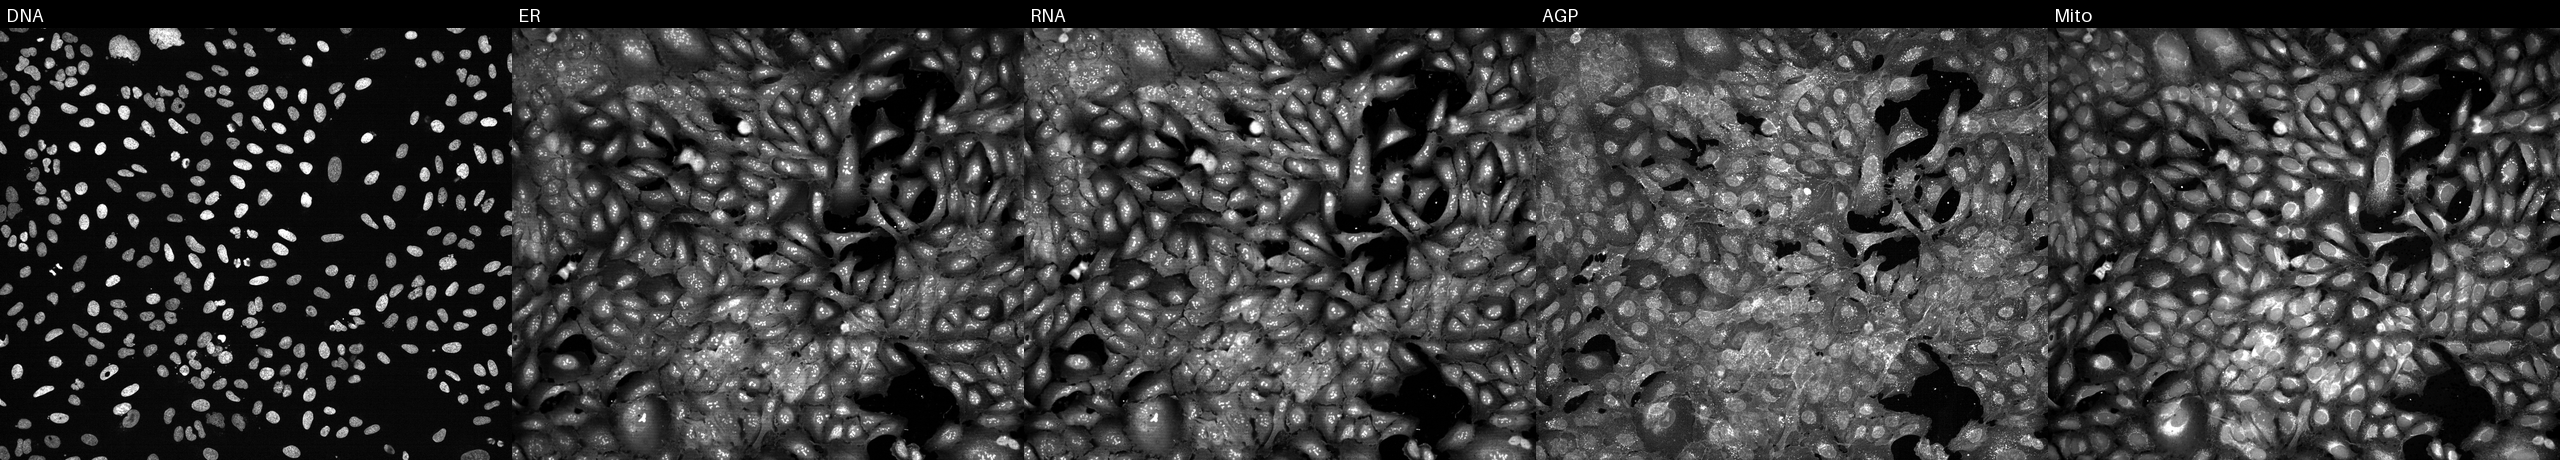
This image strip shows the five Cell Painting channels for a single field of U2OS cells CRISPR-edited to disrupt AHCY (JUMP id JCP2022_800327). Panels show, left to right, DNA, ER, RNA, AGP, and Mito.